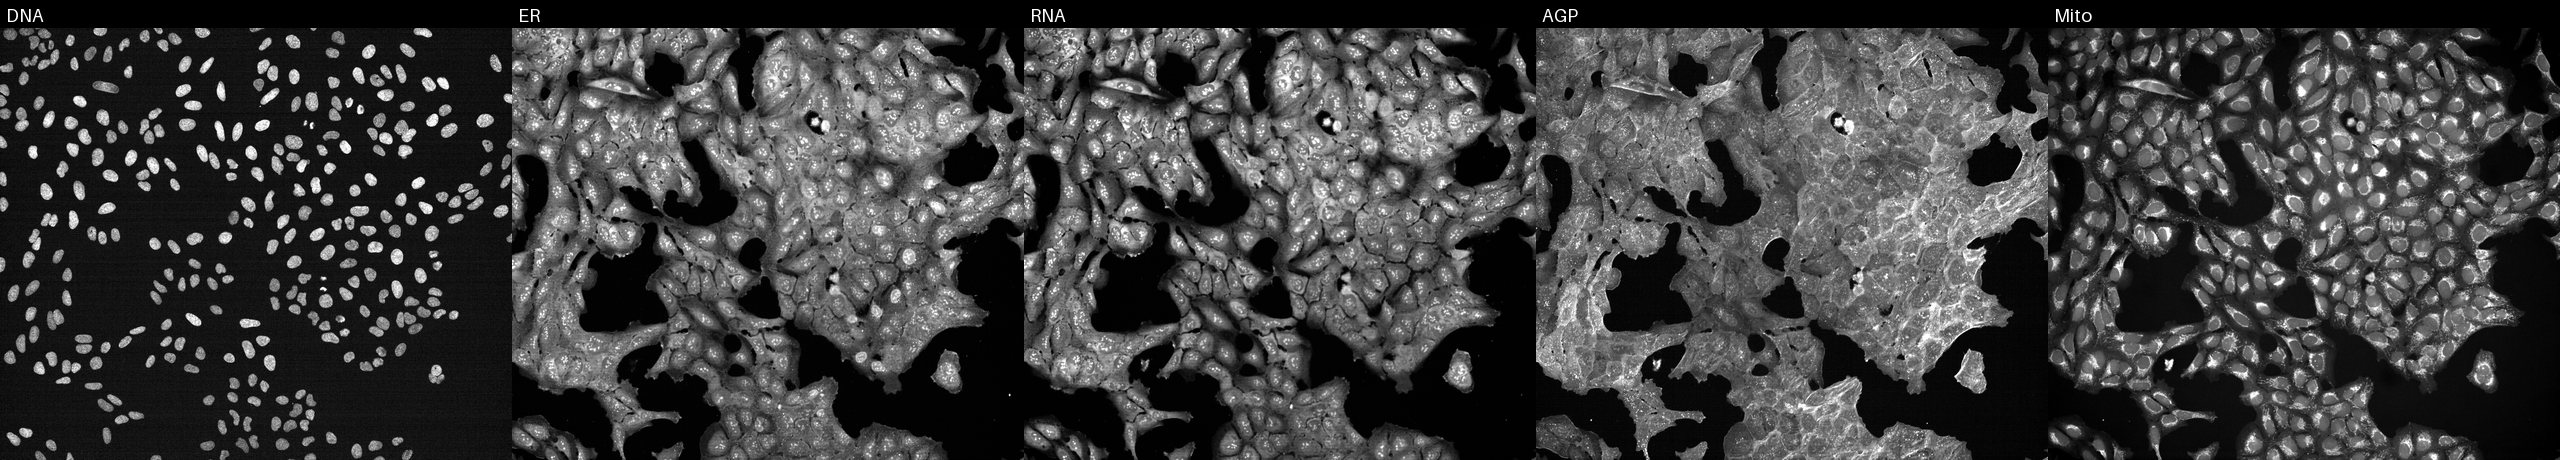
Five-channel Cell Painting image of U2OS cells perturbed with a small-molecule compound (InChIKey XXRCUYVCPSWGCC-UHFFFAOYSA-N). Channels (left→right): DNA, ER, RNA, AGP, and Mito.